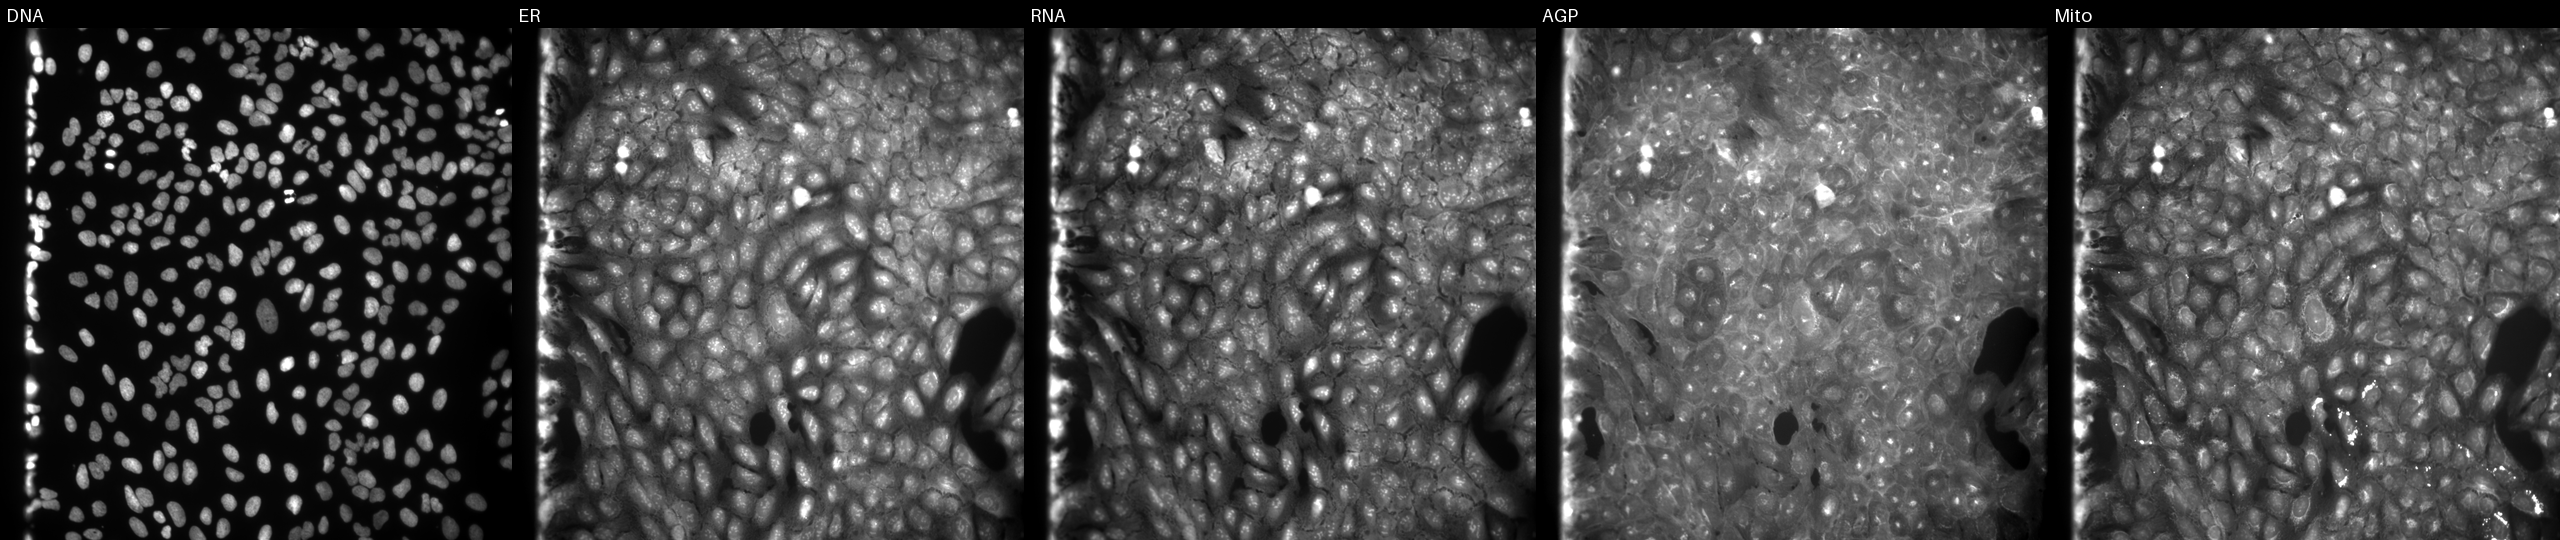
Five-channel Cell Painting image of U2OS cells treated with a small-molecule compound (InChIKey QABDAZBWKRBAOZ-UHFFFAOYSA-N) [SMILES: CCOC(=O)N1CCN(CCC(=O)Nc2cc(C)ccc2C)CC1] (JUMP id JCP2022_072091). Panels show, left to right, DNA, ER, RNA, AGP, and Mito.